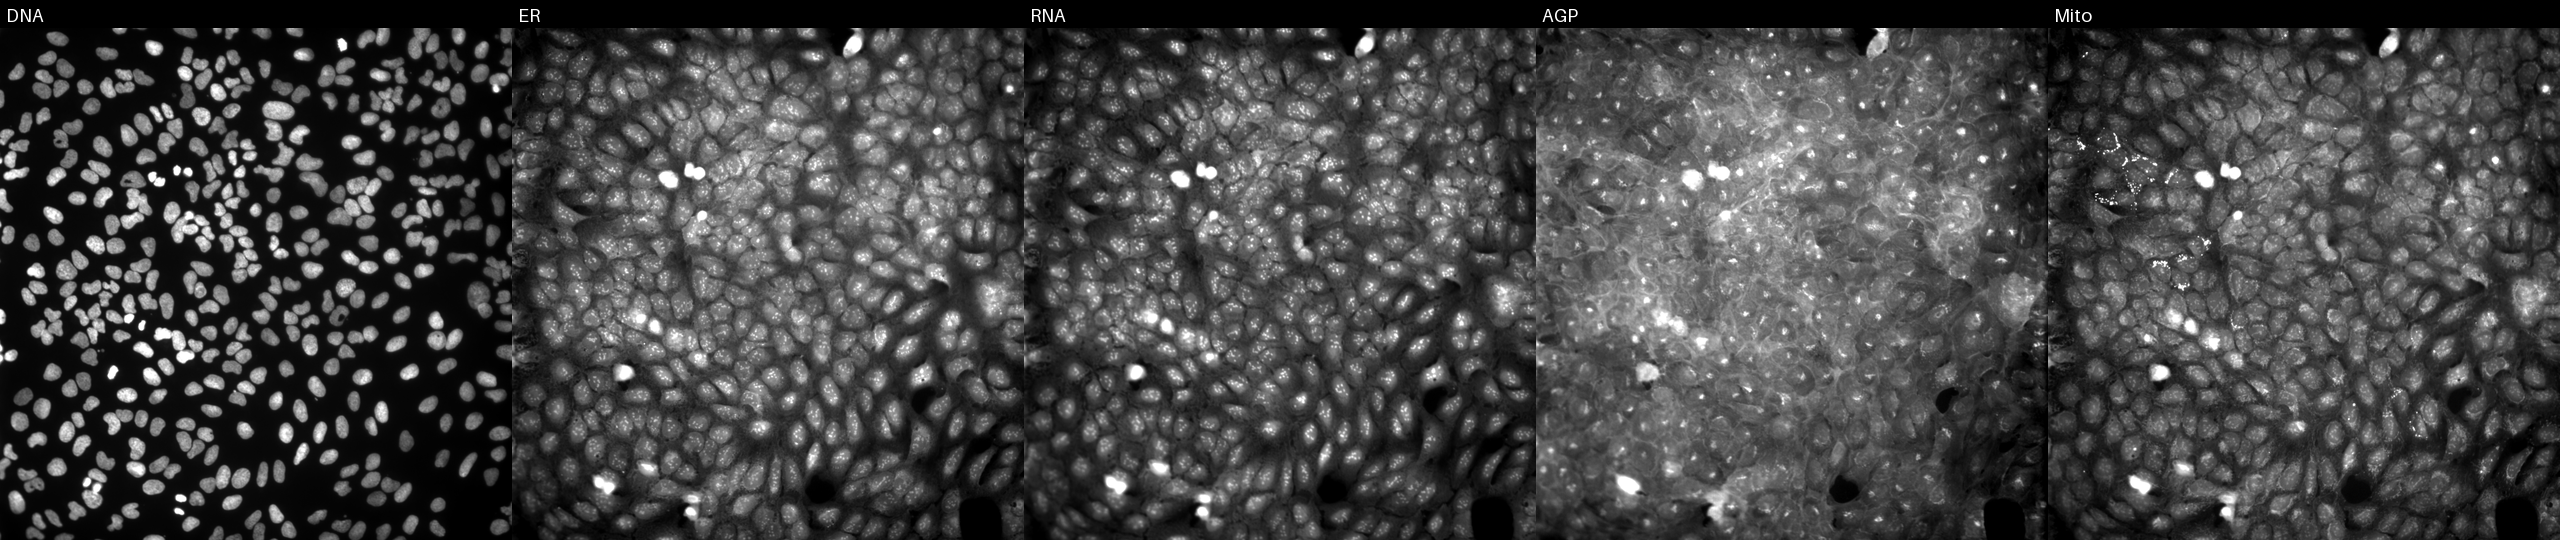
U2OS cells, Cell Painting assay, treated with a small-molecule compound (InChIKey VLZGIOMCJDKQAH-UHFFFAOYSA-N) (JUMP id JCP2022_094862). Panels show, left to right, DNA, ER, RNA, AGP, and Mito. Each panel is percentile-stretched 16-bit fluorescence.